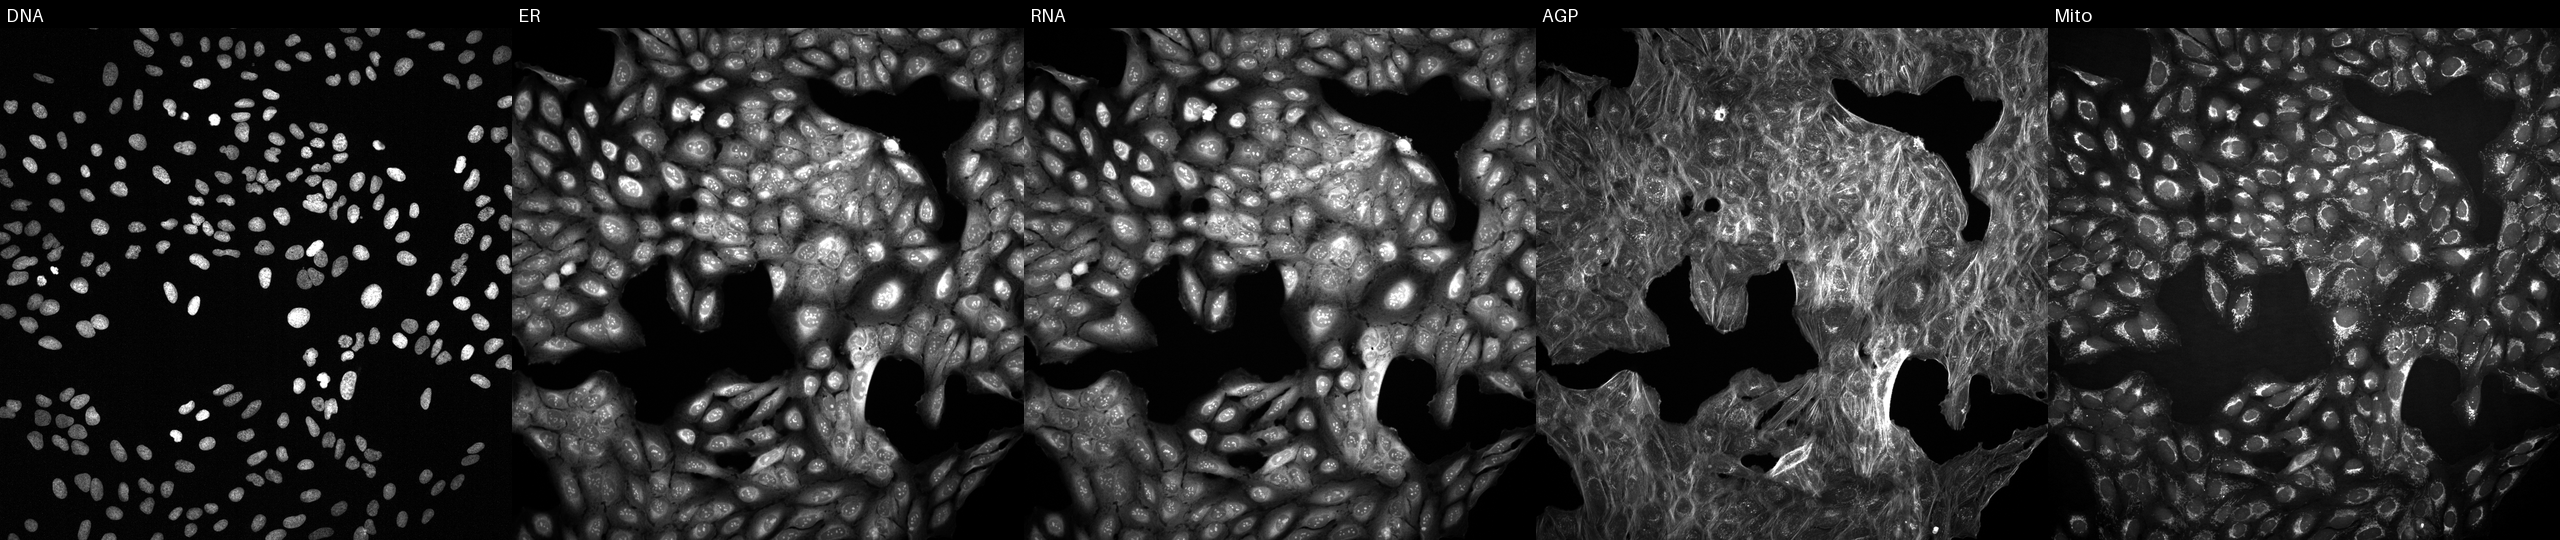
From left to right: DNA, ER, RNA, AGP, and Mito. U2OS osteosarcoma cells with an unidentified perturbation (not annotated in JUMP metadata). Cell Painting assay, JUMP-CP dataset. Source 2, plate 1053601763, well F15.